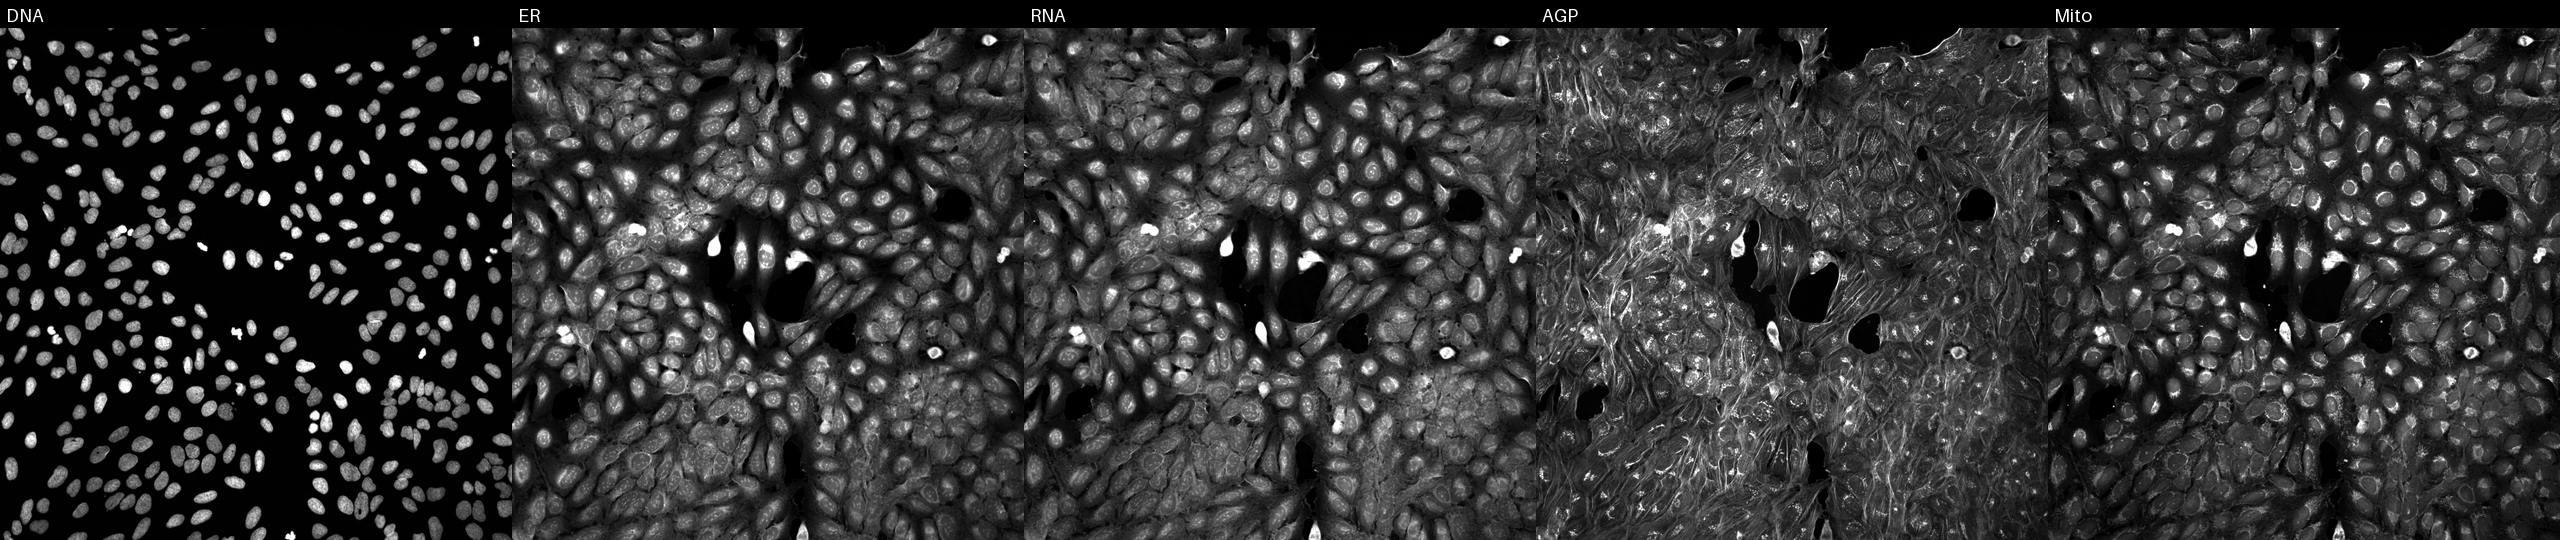
Five-channel Cell Painting image of U2OS cells treated with a small-molecule compound (InChIKey FVOYONKUKYBMFA-UHFFFAOYSA-N). Channels (left→right): DNA (nuclei); ER (endoplasmic reticulum); RNA (nucleoli and cytoplasmic RNA); AGP (actin cytoskeleton, Golgi, and plasma membrane); Mito (mitochondria).